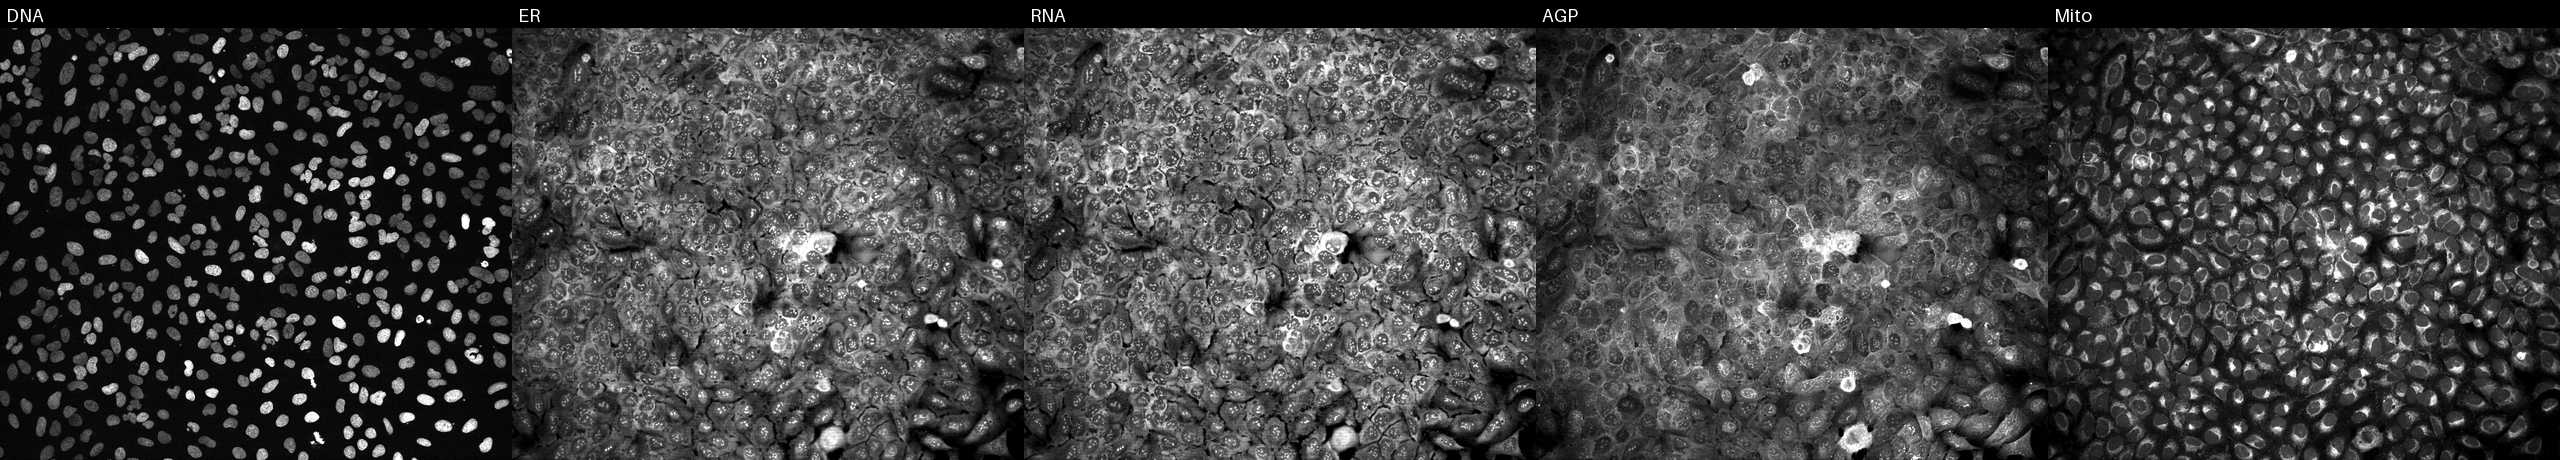
This image strip shows the five Cell Painting channels for a single field of U2OS cells following CRISPR knockout of CA3. From left to right: Hoechst 33342, concanavalin A, SYTO 14, phalloidin and WGA, MitoTracker.